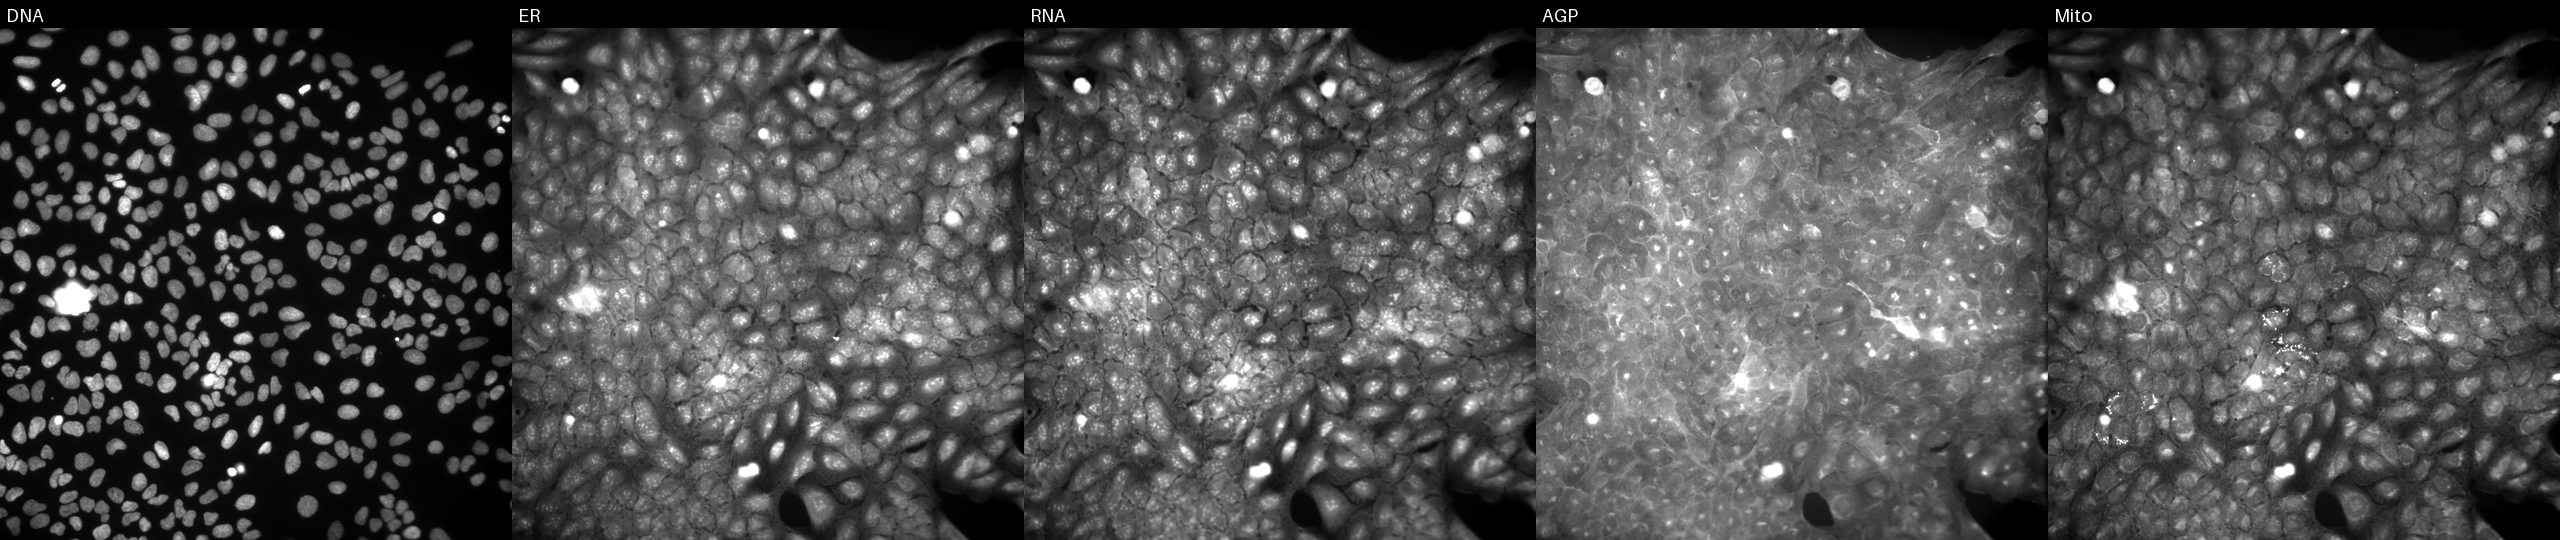
Five-channel Cell Painting image of U2OS cells treated with a small-molecule compound. From left to right: DNA, ER, RNA, AGP, and Mito. Source 9, plate GR00003381, well AB33.